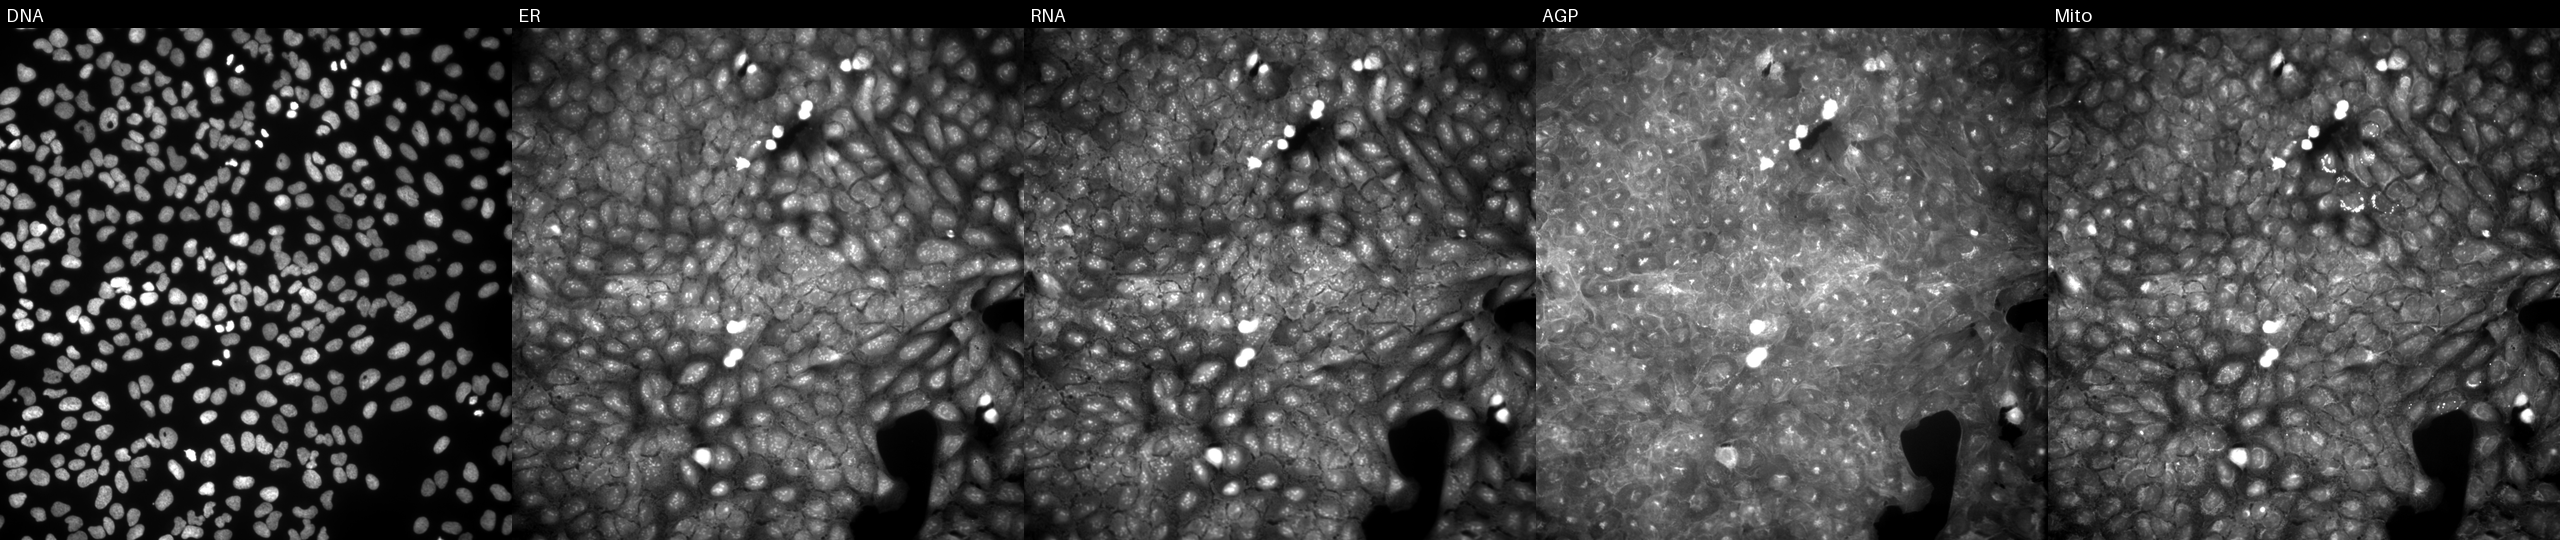
High-content fluorescence microscopy (Cell Painting). Cell line: U2OS. Perturbation: perturbed with a small-molecule compound. Panels show, left to right, Hoechst 33342, concanavalin A, SYTO 14, phalloidin and WGA, MitoTracker. Source 9, plate GR00003382, well V28.